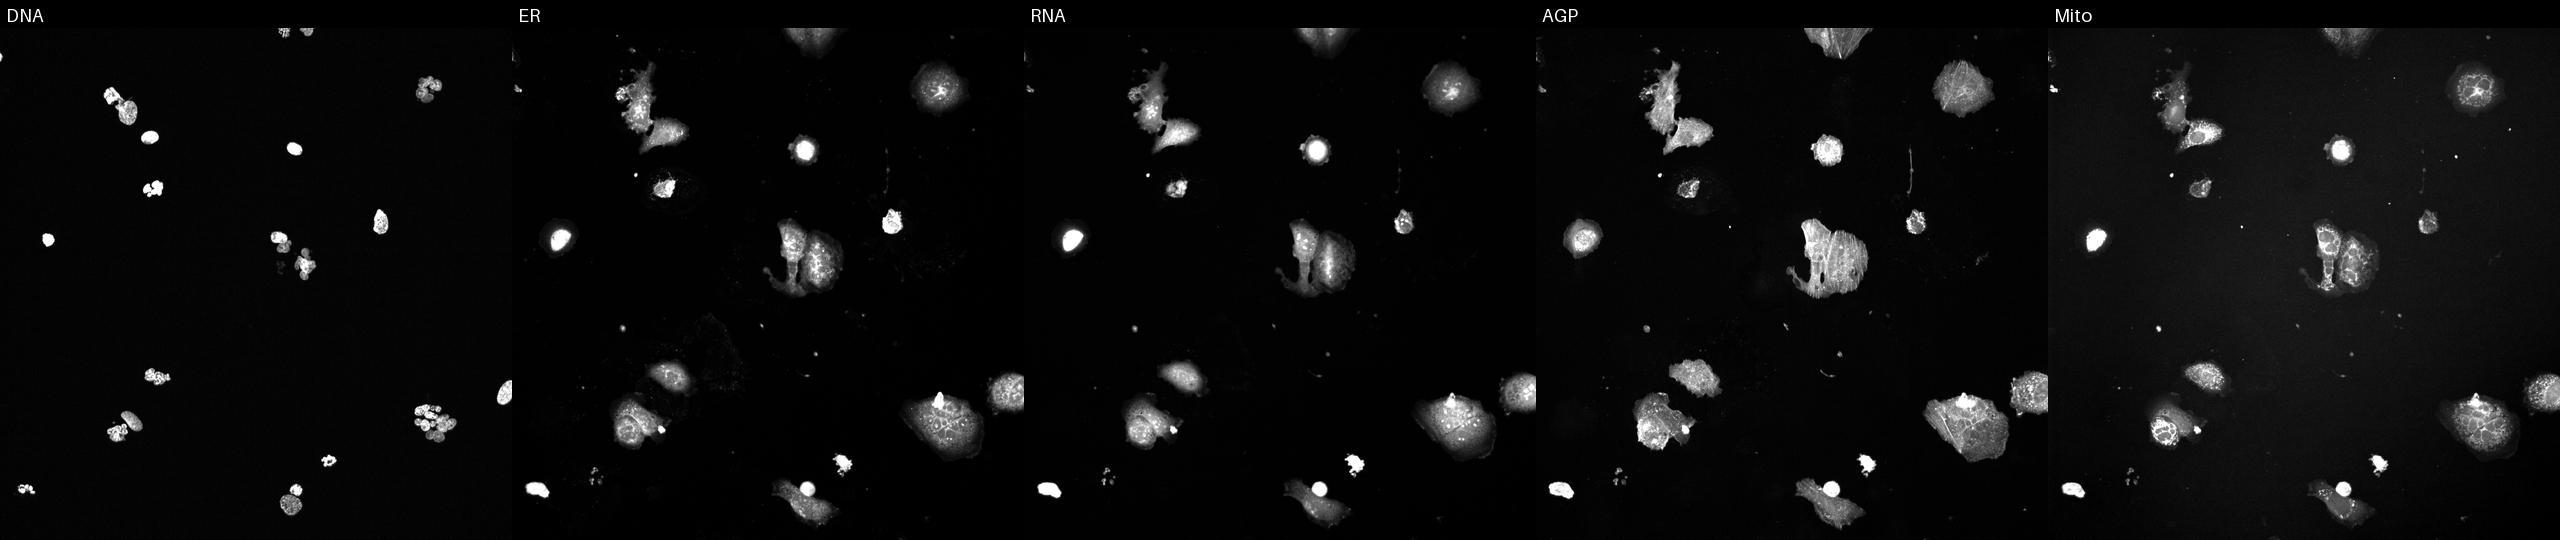
Panels show, left to right, DNA, ER, RNA, AGP, and Mito. U2OS osteosarcoma cells treated with a small-molecule compound (InChIKey ZGGCVUDHQFJLPZ-UHFFFAOYSA-N) (JUMP id JCP2022_113105). Cell Painting assay, JUMP-CP dataset.